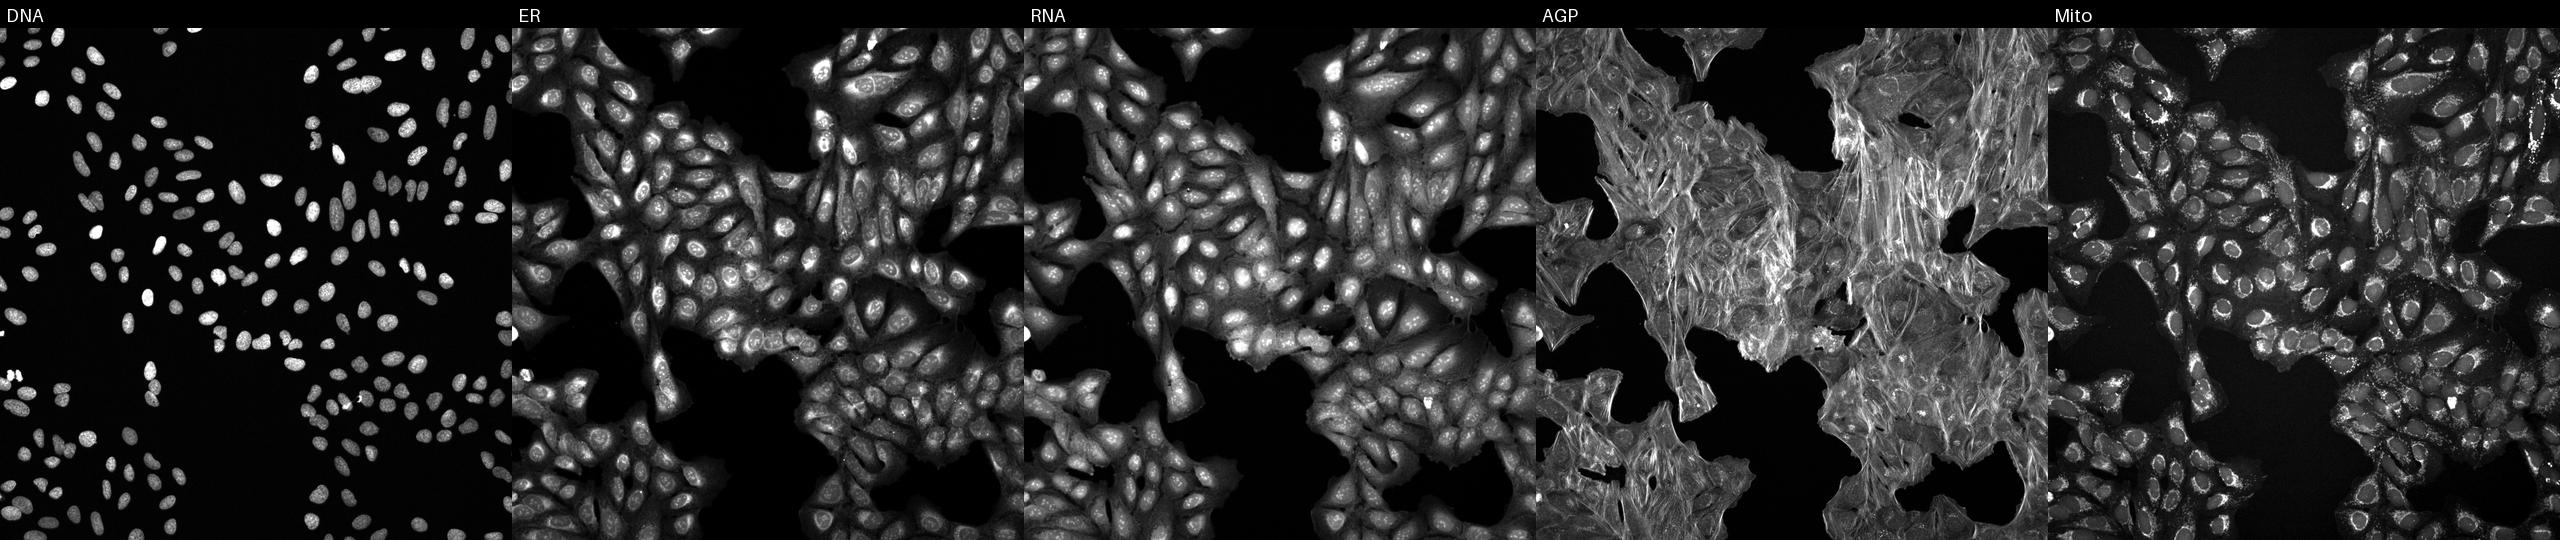
JUMP Cell Painting — COMPOUND plate. U2OS cells treated with a small-molecule compound (JUMP id JCP2022_066952). The five panels, left to right, show Hoechst 33342, concanavalin A, SYTO 14, phalloidin and WGA, MitoTracker. Source 6, plate 110000293082, well E12.